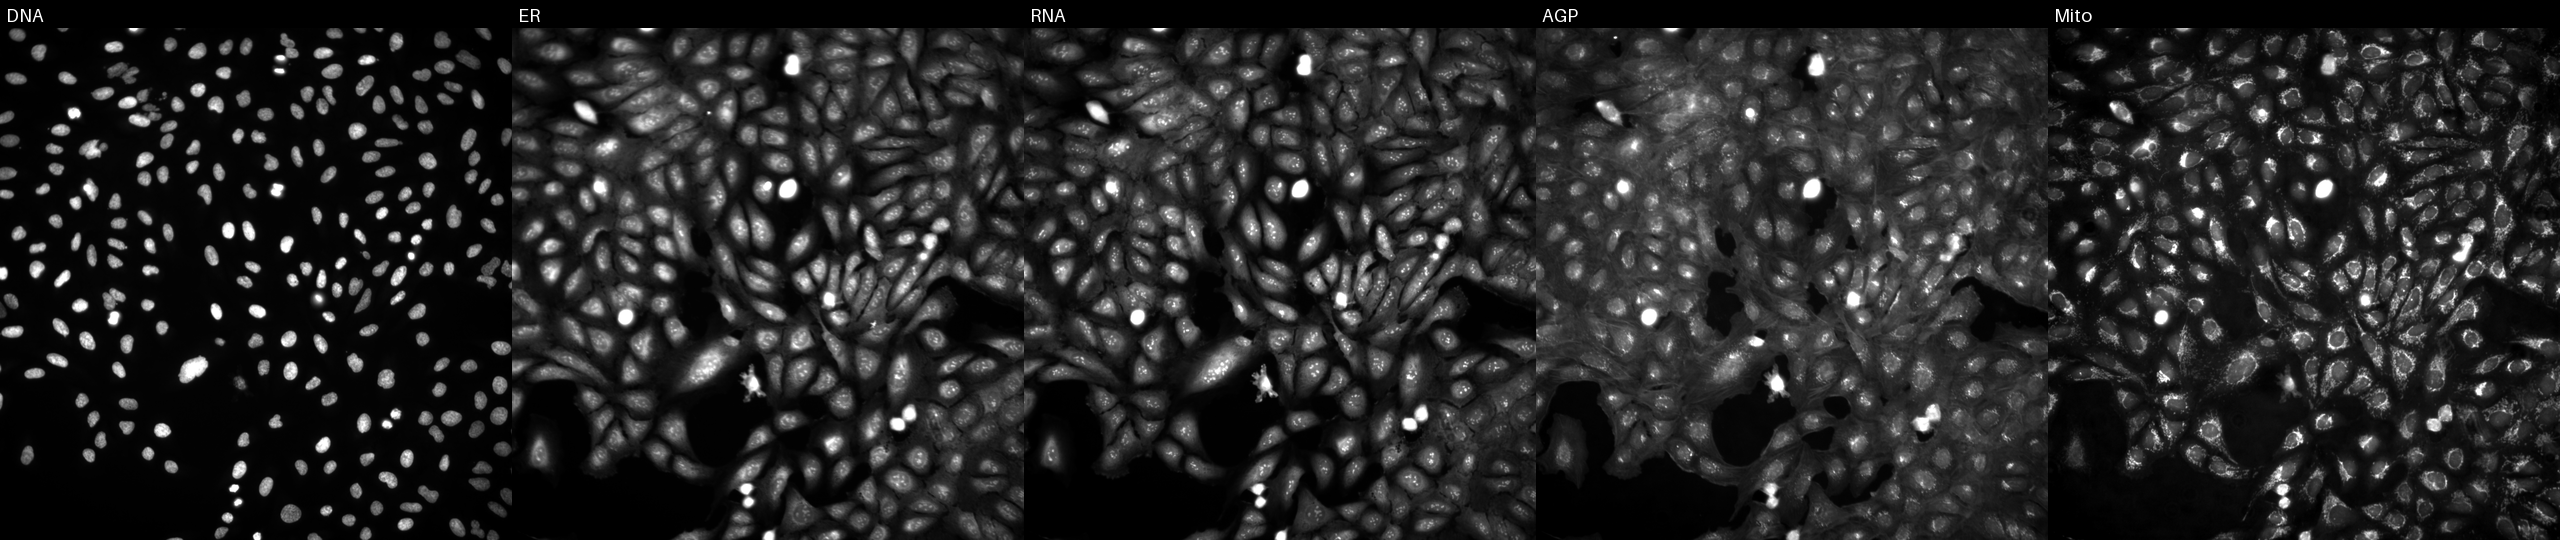
U2OS cells, Cell Painting assay, untreated (empty-well control). Panels show, left to right, Hoechst 33342, concanavalin A, SYTO 14, phalloidin and WGA, MitoTracker. Each panel is percentile-stretched 16-bit fluorescence. Source 4, plate BR00124793, well E05.